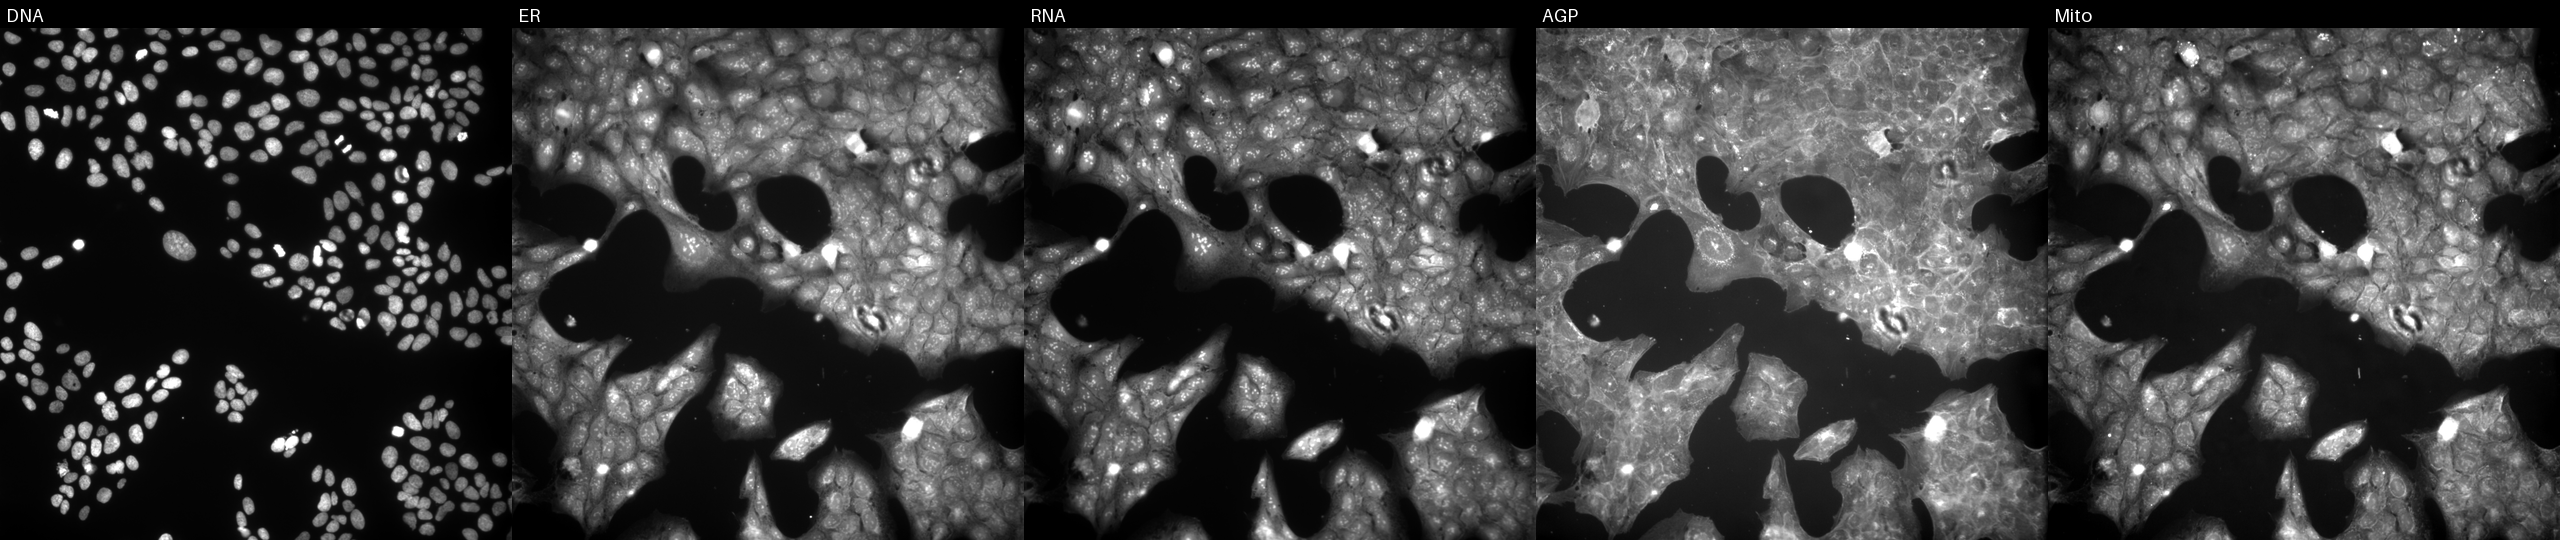
High-content fluorescence microscopy (Cell Painting). Cell line: U2OS. Perturbation: perturbed with a small-molecule compound (InChIKey IBCXZJCWDGCXQT-UHFFFAOYSA-N) [SMILES: c1ccc(-c2[nH]ncc2-c2ccnc3ccccc23)nc1]. Channels (left→right): Hoechst 33342, concanavalin A, SYTO 14, phalloidin and WGA, MitoTracker. Source 9, plate GR00003381, well U25.